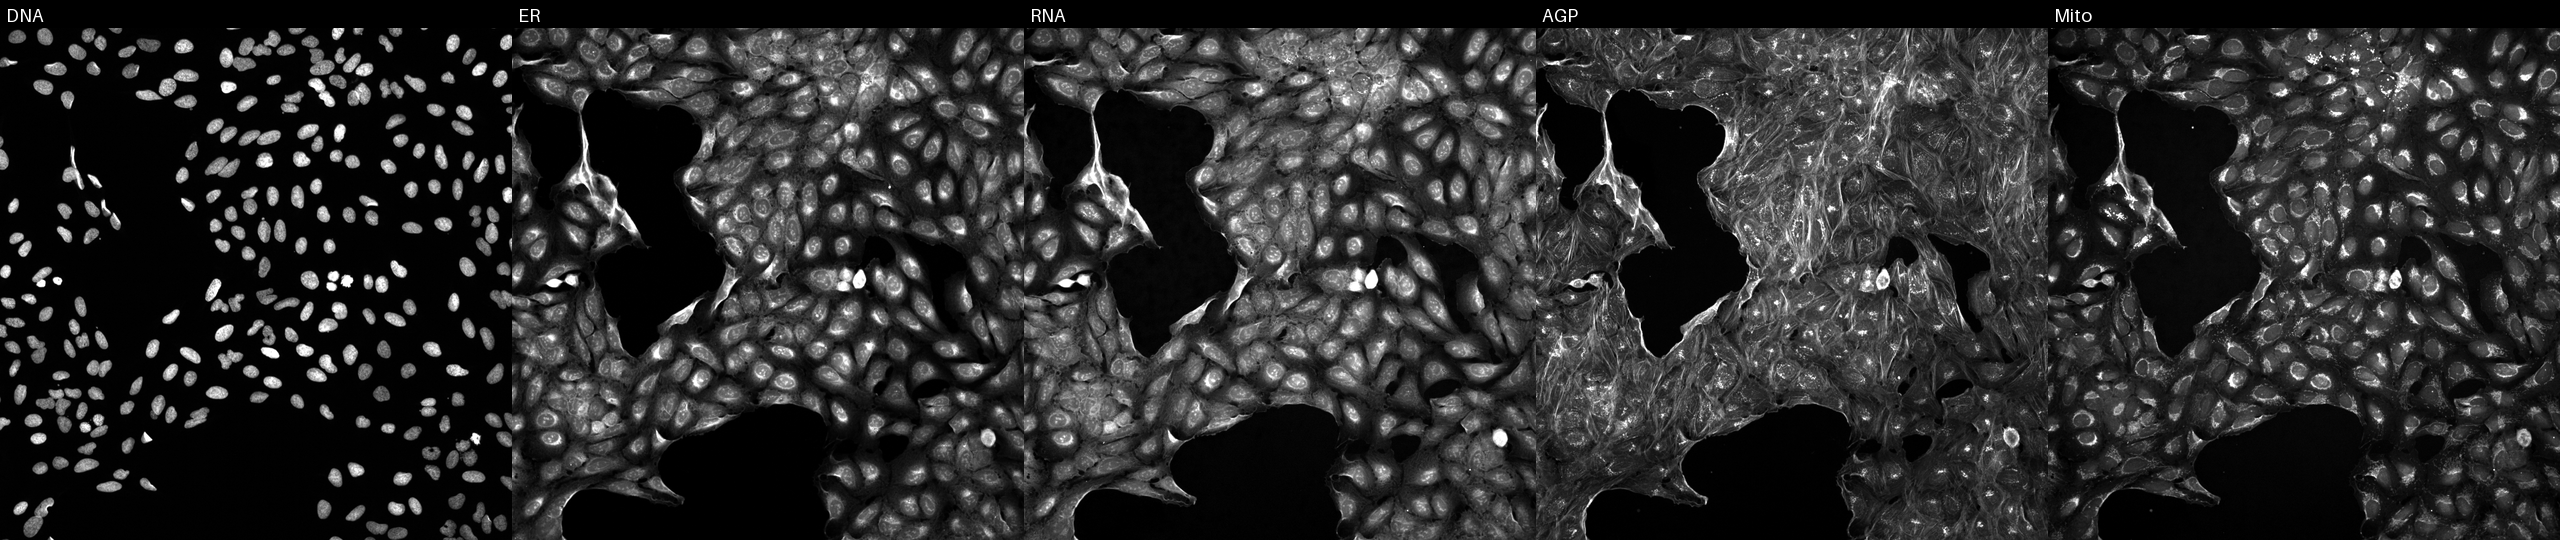
Five-channel Cell Painting image of U2OS cells treated with DMSO vehicle only (negative control). Panels show, left to right, DNA (nuclei); ER (endoplasmic reticulum); RNA (nucleoli and cytoplasmic RNA); AGP (actin cytoskeleton, Golgi, and plasma membrane); Mito (mitochondria).